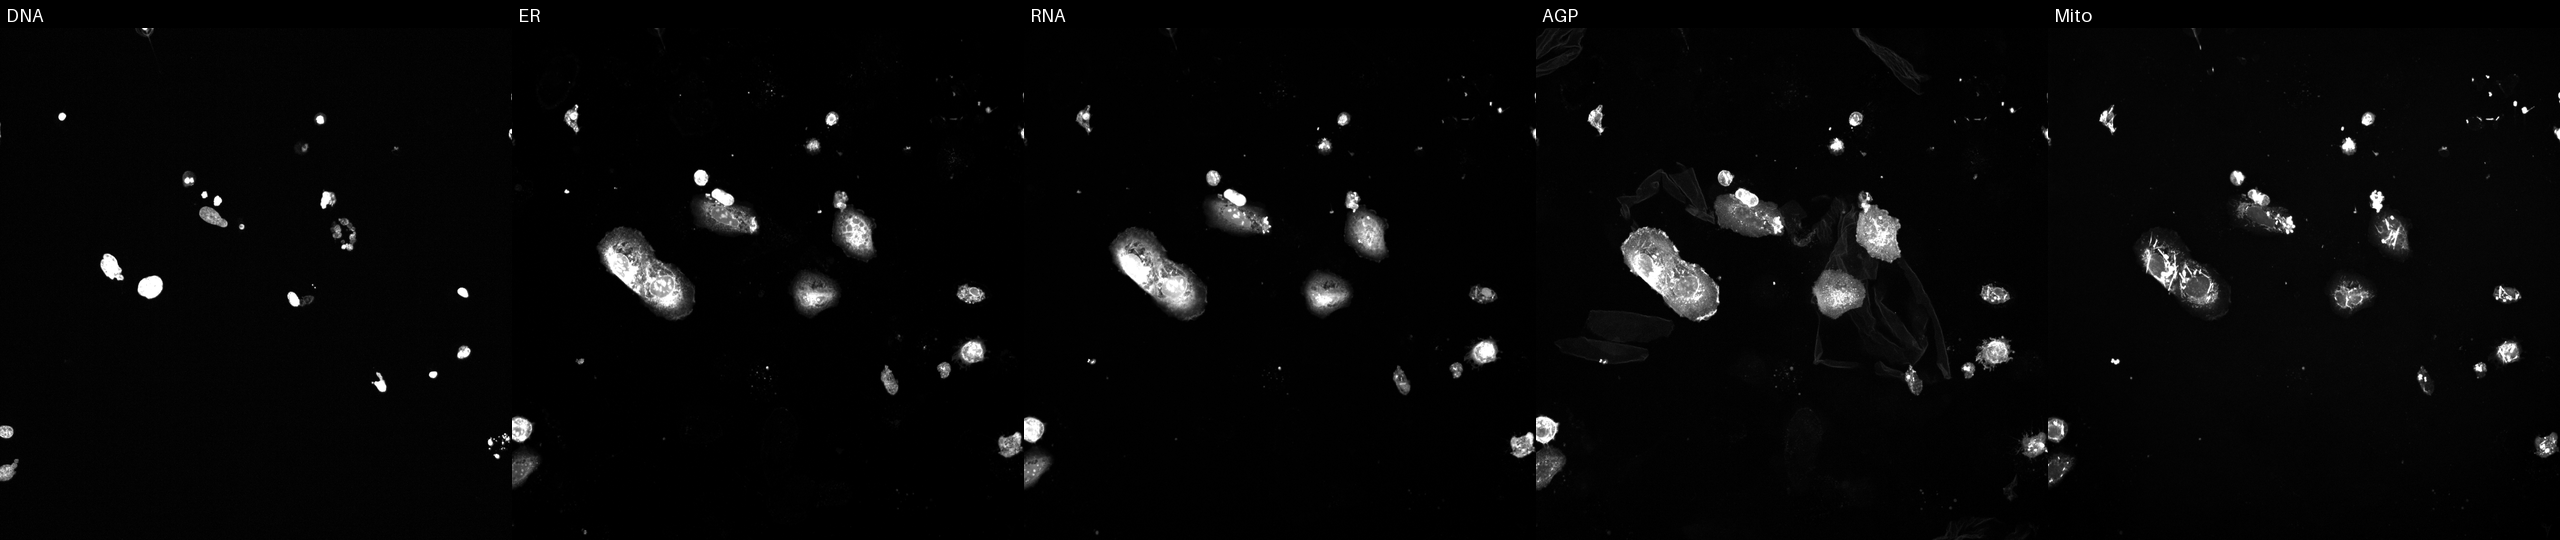
JUMP Cell Painting — COMPOUND plate. U2OS cells exposed to a small-molecule compound (InChIKey DGHVASCOBMSGOZ-UHFFFAOYSA-N). Panels show, left to right, DNA (nuclei); ER (endoplasmic reticulum); RNA (nucleoli and cytoplasmic RNA); AGP (actin cytoskeleton, Golgi, and plasma membrane); Mito (mitochondria). Source 6, plate 110000293082, well G16.